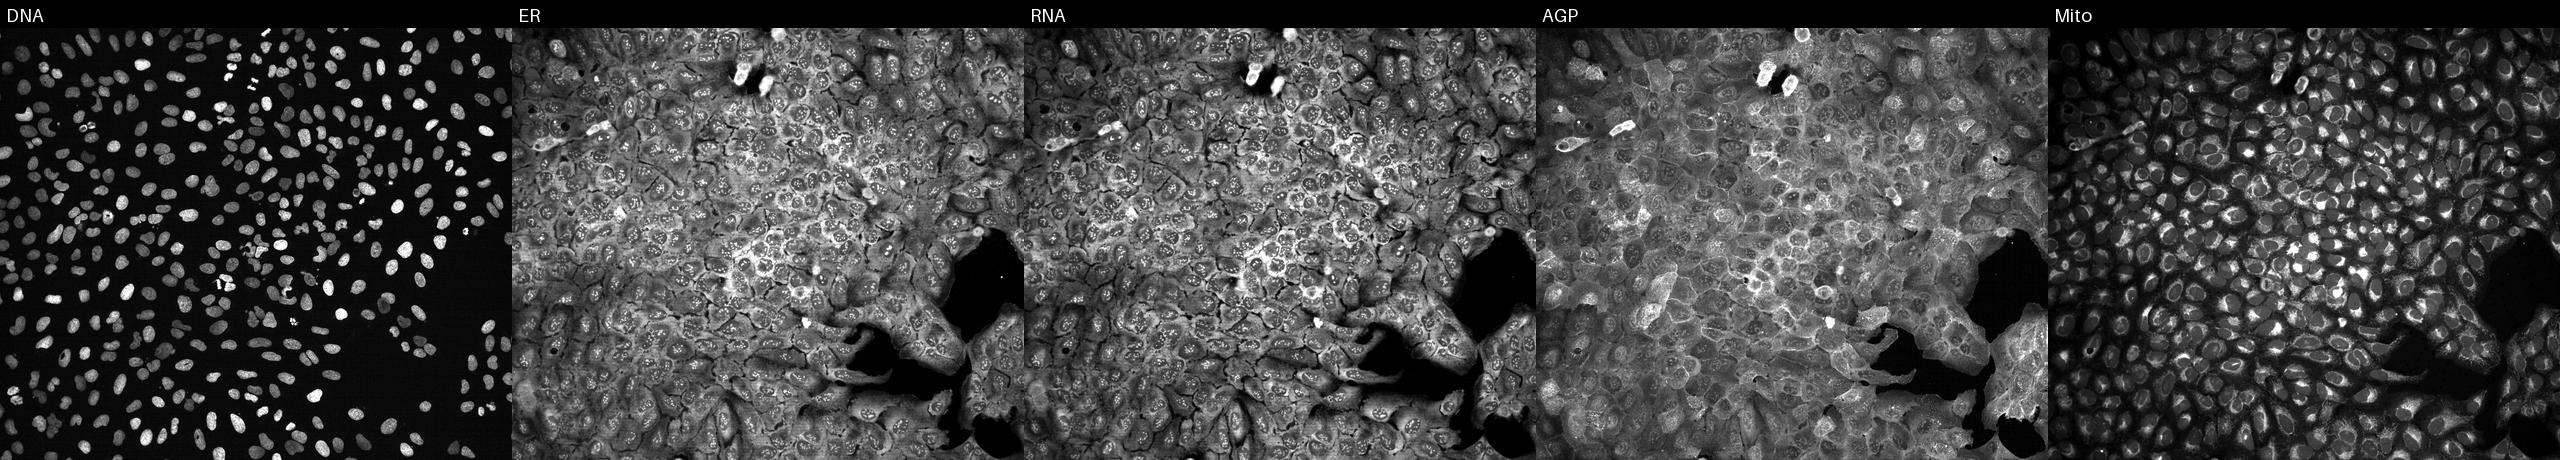
This image strip shows the five Cell Painting channels for a single field of U2OS cells following CRISPR knockout of HS3ST1 (JUMP id JCP2022_803226). Panels show, left to right, Hoechst 33342, concanavalin A, SYTO 14, phalloidin and WGA, MitoTracker. Source 13, plate CP-CC9-R2-02, well F18.